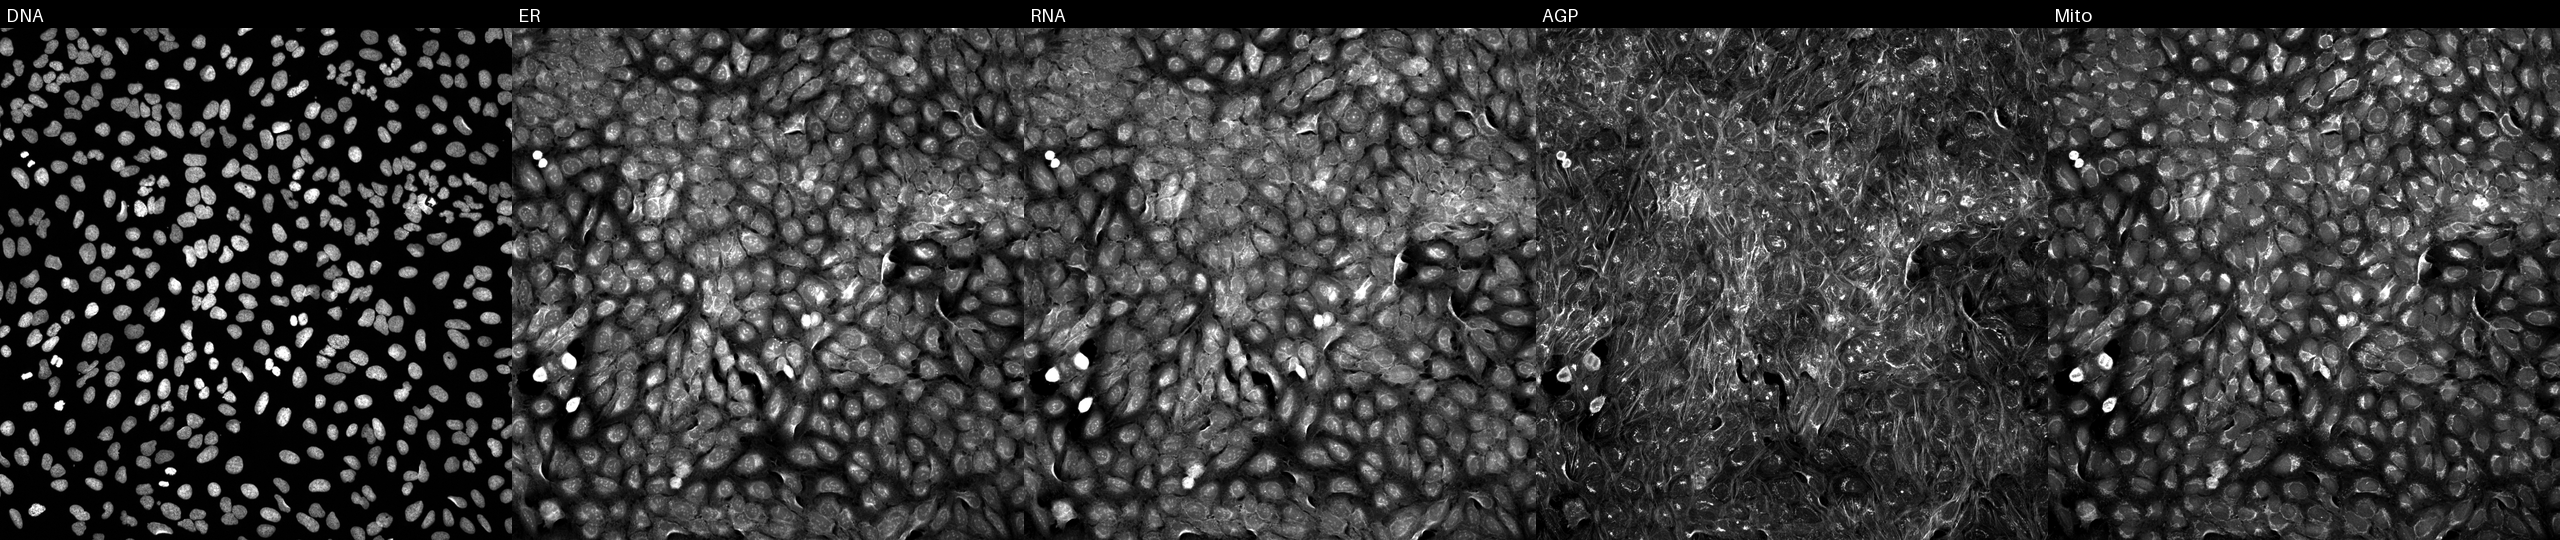
Five-channel Cell Painting image of U2OS cells perturbed with a small-molecule compound (InChIKey WIQHQTGWJWCJGZ-UHFFFAOYSA-N) [SMILES: COCc1nc(CCNS(=O)(=O)c2ccc(F)cc2)no1]. Panels show, left to right, DNA (nuclei); ER (endoplasmic reticulum); RNA (nucleoli and cytoplasmic RNA); AGP (actin cytoskeleton, Golgi, and plasma membrane); Mito (mitochondria). Source 5, plate APTJUM105, well P11.